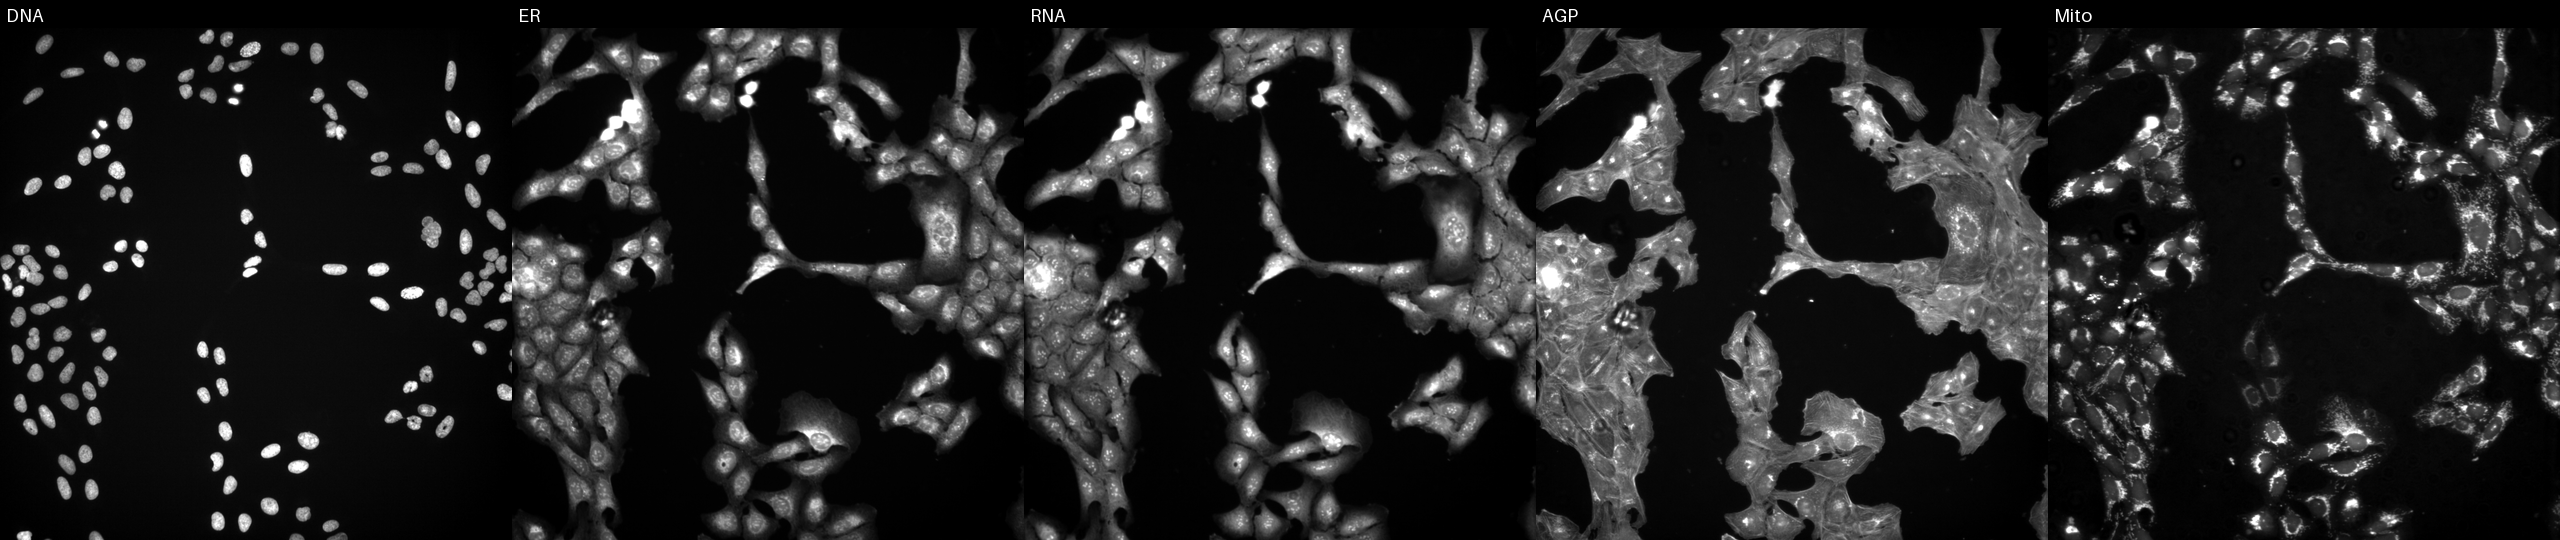
High-content fluorescence microscopy (Cell Painting). Cell line: U2OS. Perturbation: perturbed with a small-molecule compound (InChIKey HWHLPVGTWGOCJO-UHFFFAOYSA-N) (JUMP id JCP2022_033012). Panels show, left to right, DNA (nuclei); ER (endoplasmic reticulum); RNA (nucleoli and cytoplasmic RNA); AGP (actin cytoskeleton, Golgi, and plasma membrane); Mito (mitochondria). Source 3, plate JCPQC051, well O20.